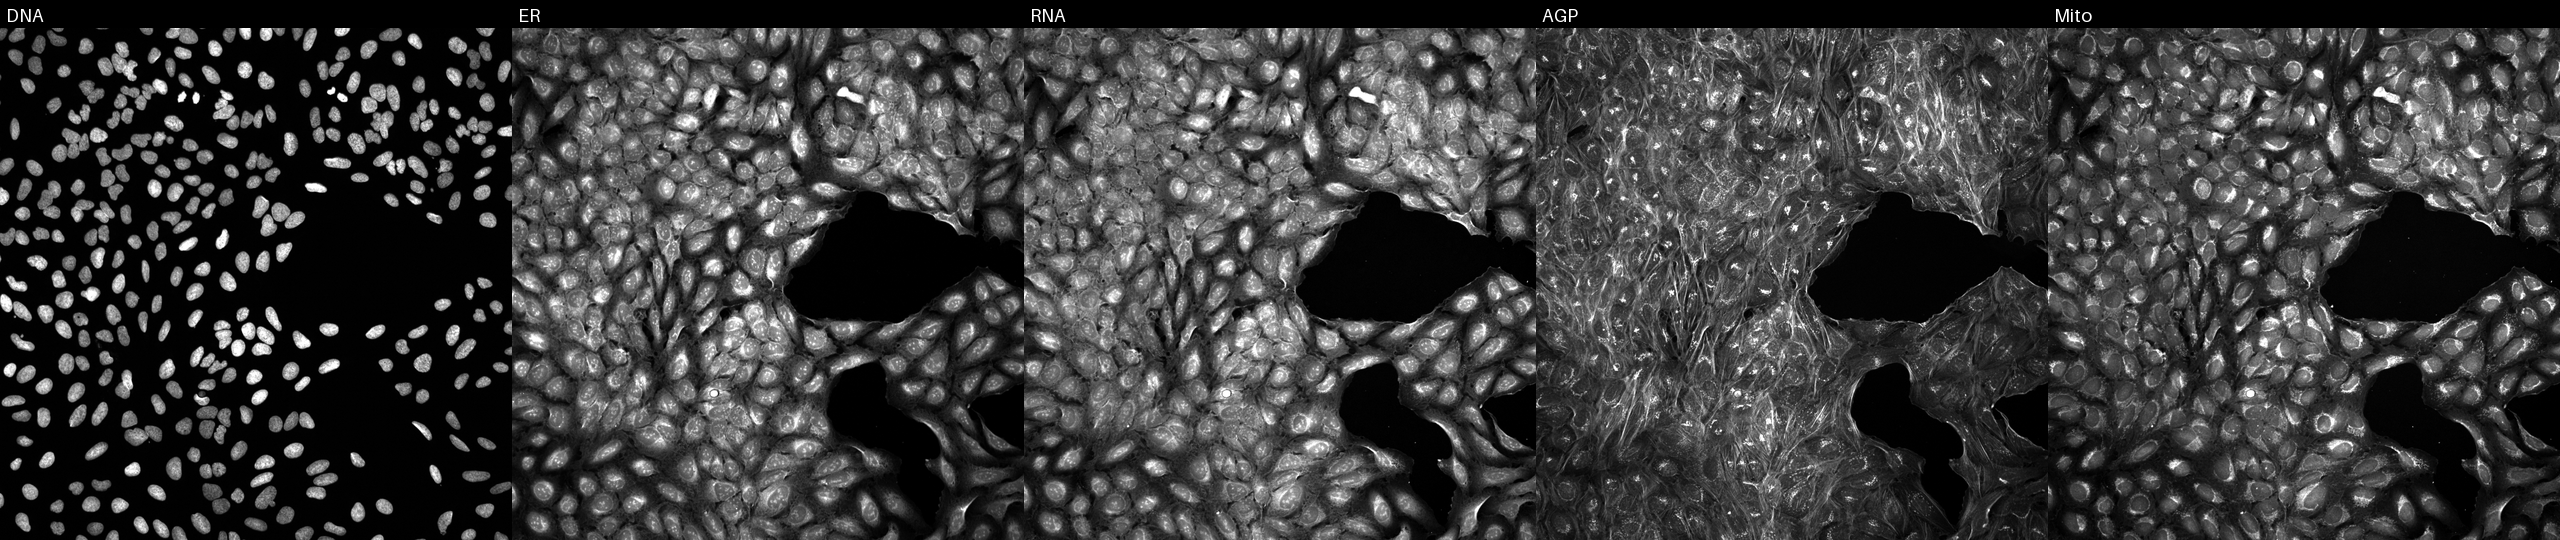
U2OS cells, Cell Painting assay, treated with a small-molecule compound (JUMP id JCP2022_079257). From left to right: Hoechst 33342, concanavalin A, SYTO 14, phalloidin and WGA, MitoTracker. Each panel is percentile-stretched 16-bit fluorescence.